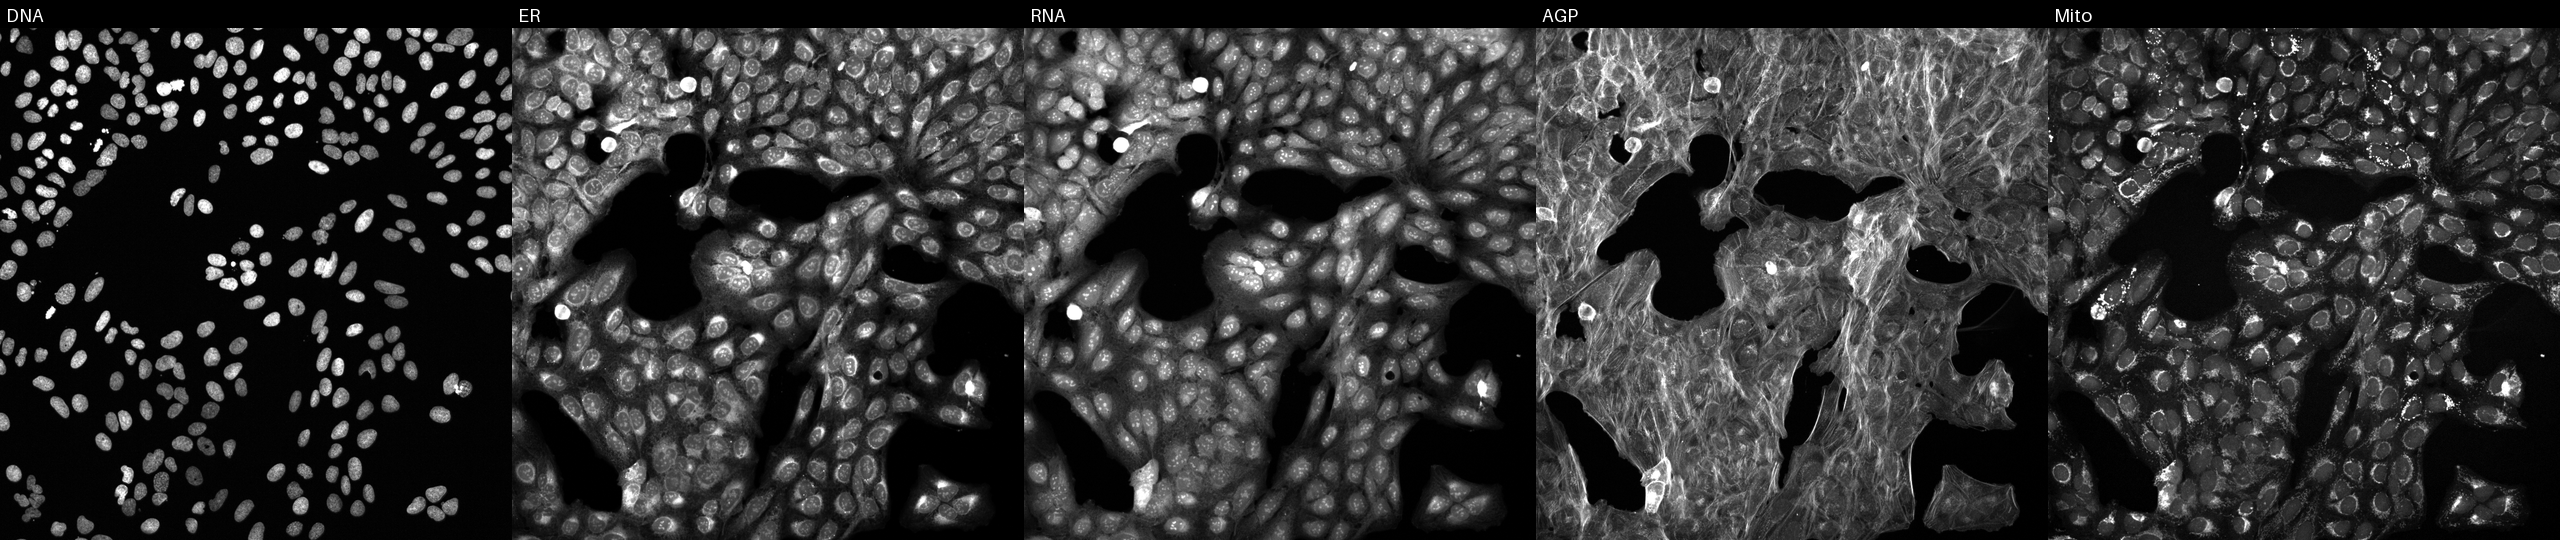
High-content fluorescence microscopy (Cell Painting). Cell line: U2OS. Perturbation: treated with LY2109761 (positive-control compound). From left to right: Hoechst 33342, concanavalin A, SYTO 14, phalloidin and WGA, MitoTracker. Source 6, plate 110000293082, well I24.